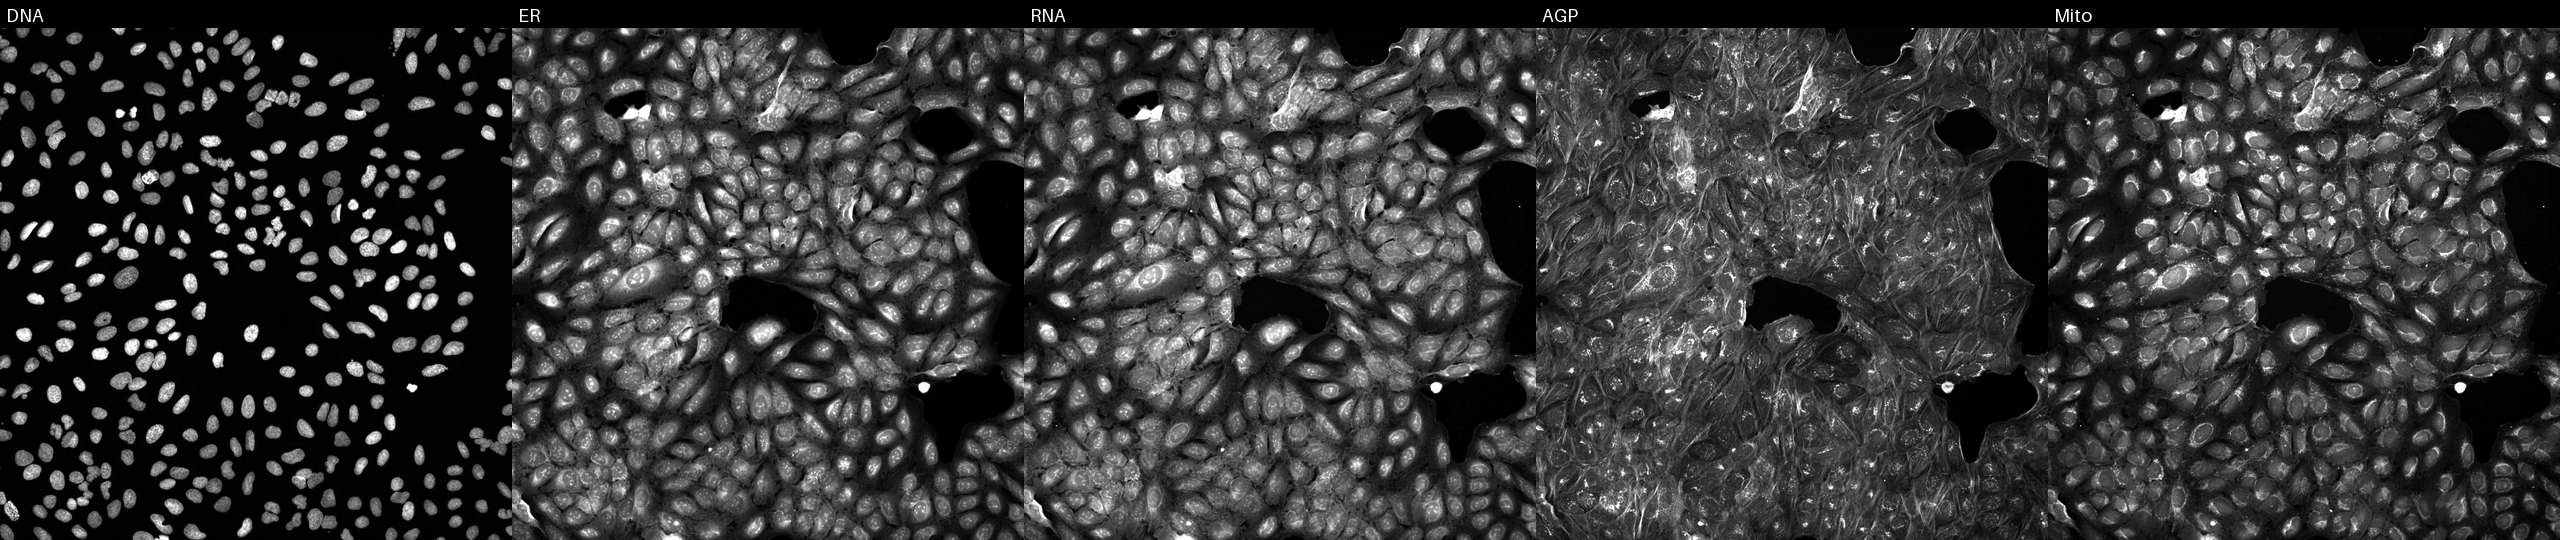
The five panels, left to right, show Hoechst 33342, concanavalin A, SYTO 14, phalloidin and WGA, MitoTracker. U2OS osteosarcoma cells exposed to a small-molecule compound (InChIKey UIPQZZOEOTZPTK-UHFFFAOYSA-N) [SMILES: c1ccc(CN2CCN(Cc3cnoc3-c3ccccc3)CC2)cc1]. Cell Painting assay, JUMP-CP dataset.